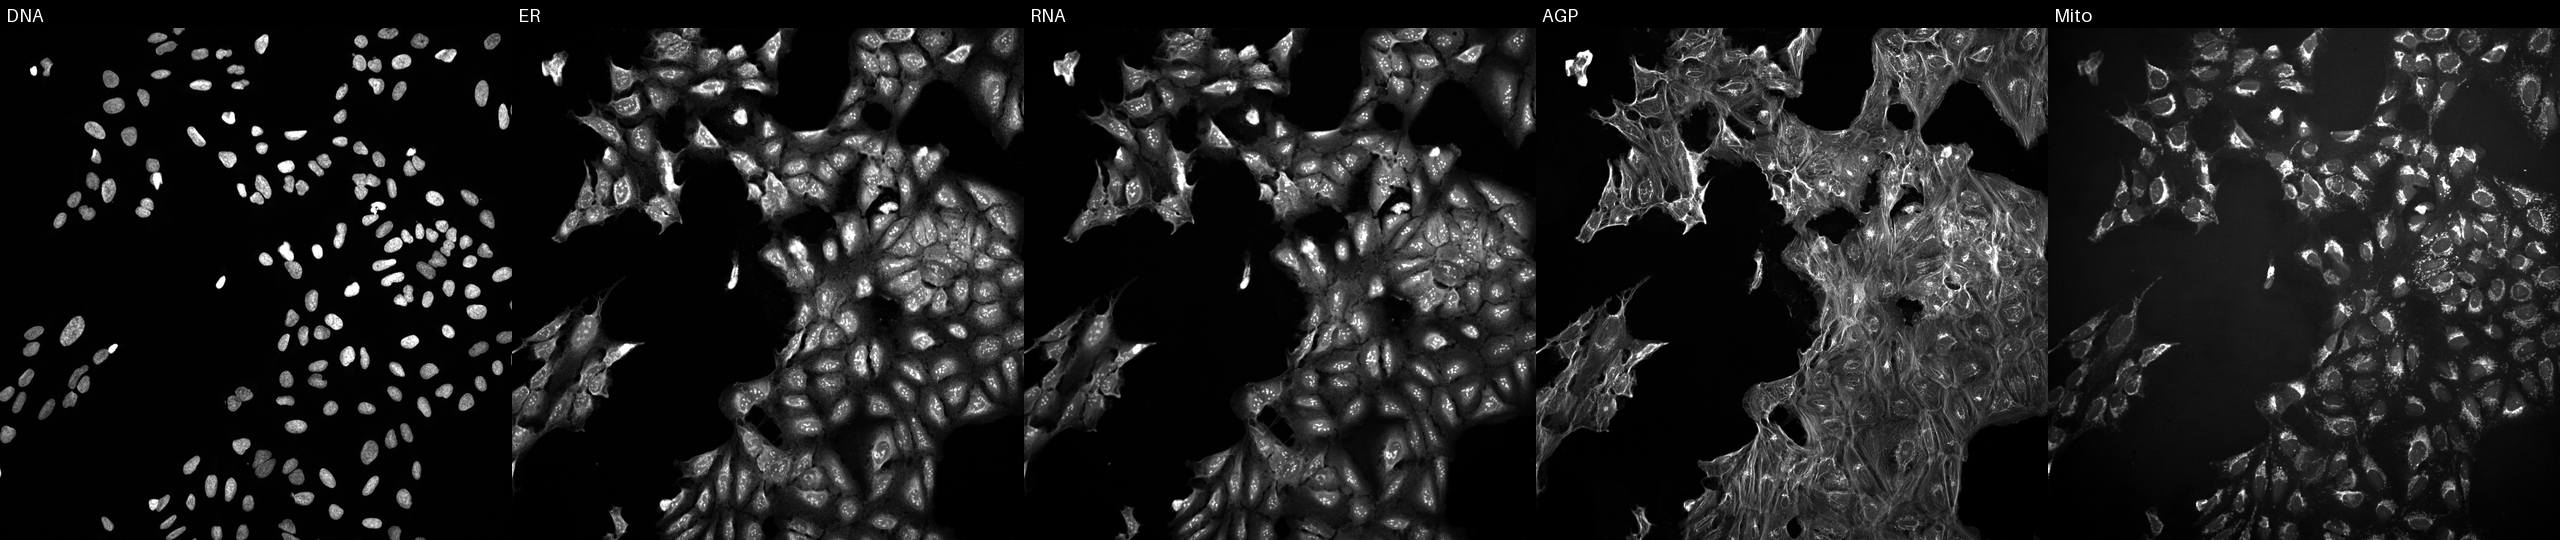
This image strip shows the five Cell Painting channels for a single field of U2OS cells perturbed with a small-molecule compound (InChIKey ZRALSGWEFCBTJO-UHFFFAOYSA-N) [SMILES: N=C(N)N] (JUMP id JCP2022_115134). From left to right: DNA, ER, RNA, AGP, and Mito.